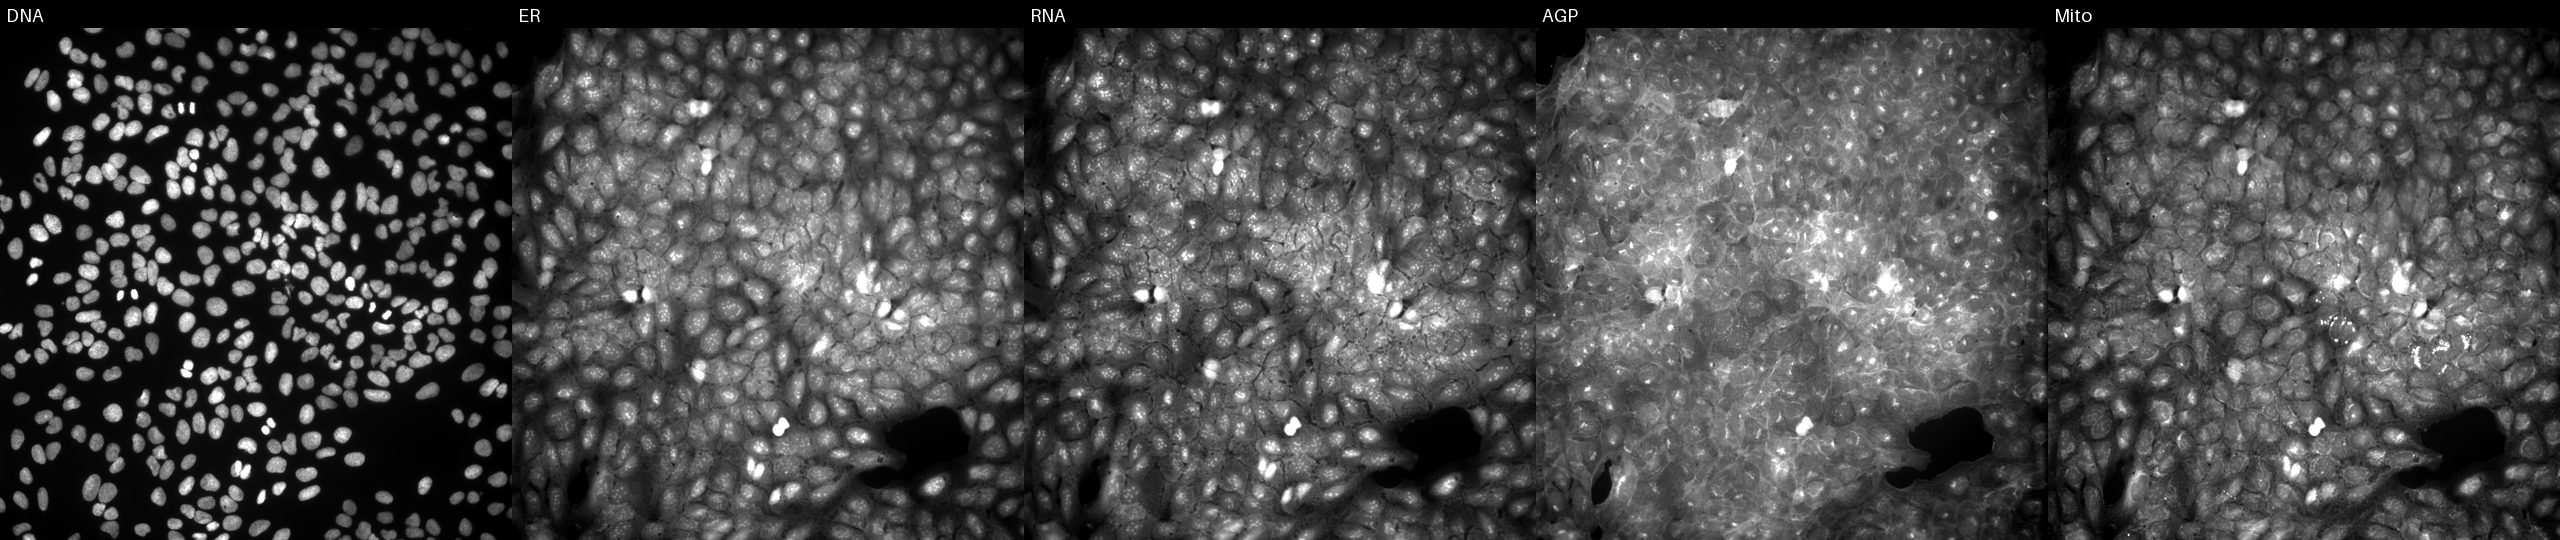
This image strip shows the five Cell Painting channels for a single field of U2OS cells exposed to a small-molecule compound. The five panels, left to right, show DNA, ER, RNA, AGP, and Mito.